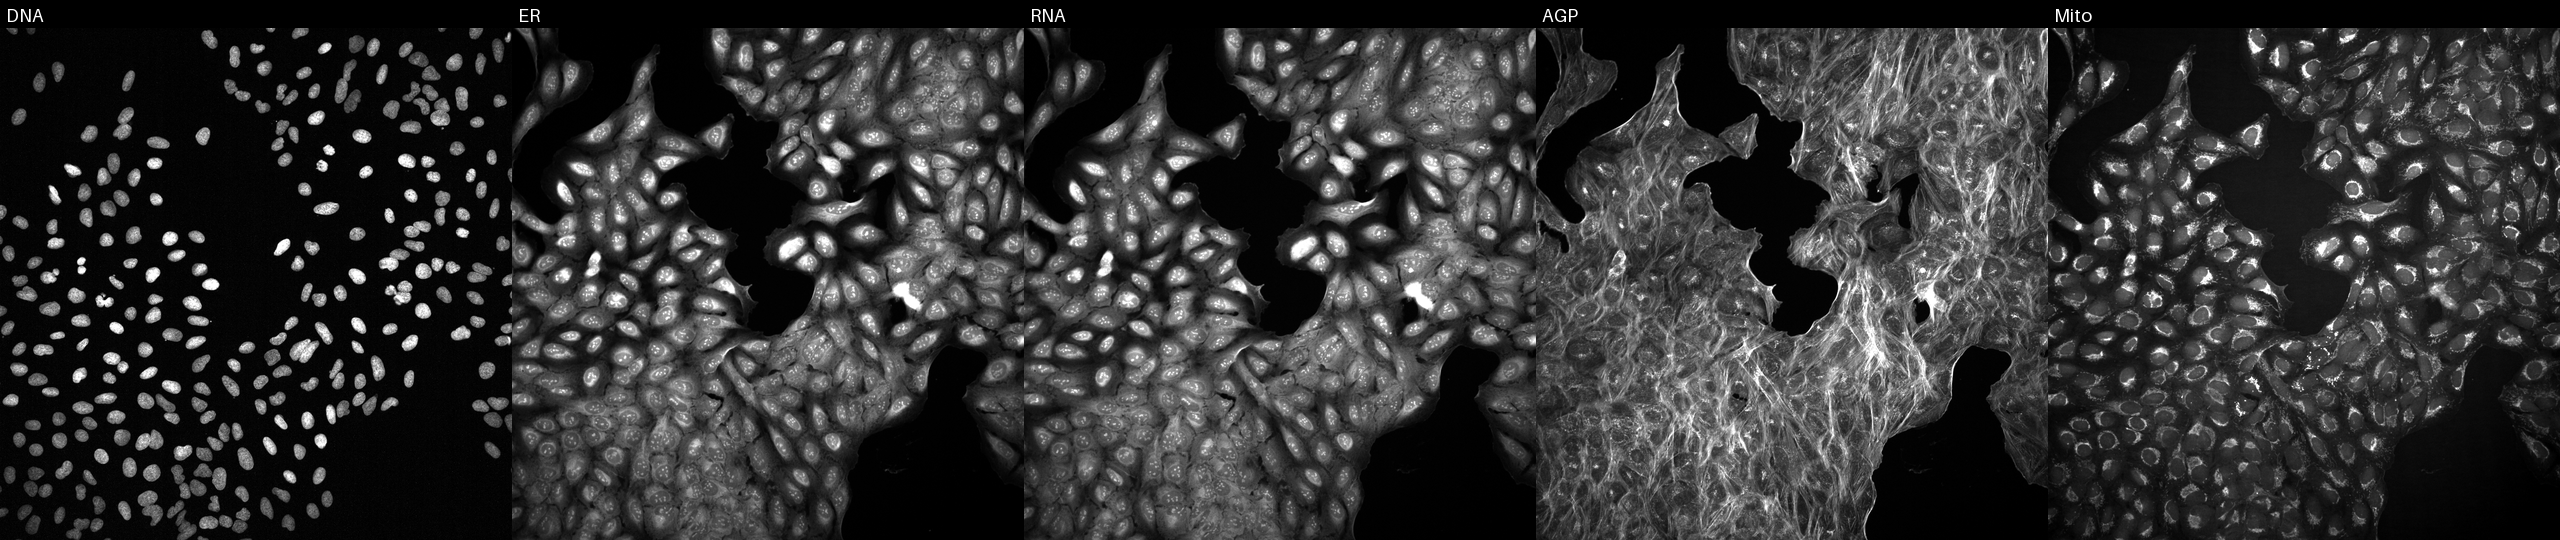
This image strip shows the five Cell Painting channels for a single field of U2OS cells with an unidentified perturbation (not annotated in JUMP metadata). Channels (left→right): Hoechst 33342, concanavalin A, SYTO 14, phalloidin and WGA, MitoTracker. Source 2, plate 1053601763, well L19.